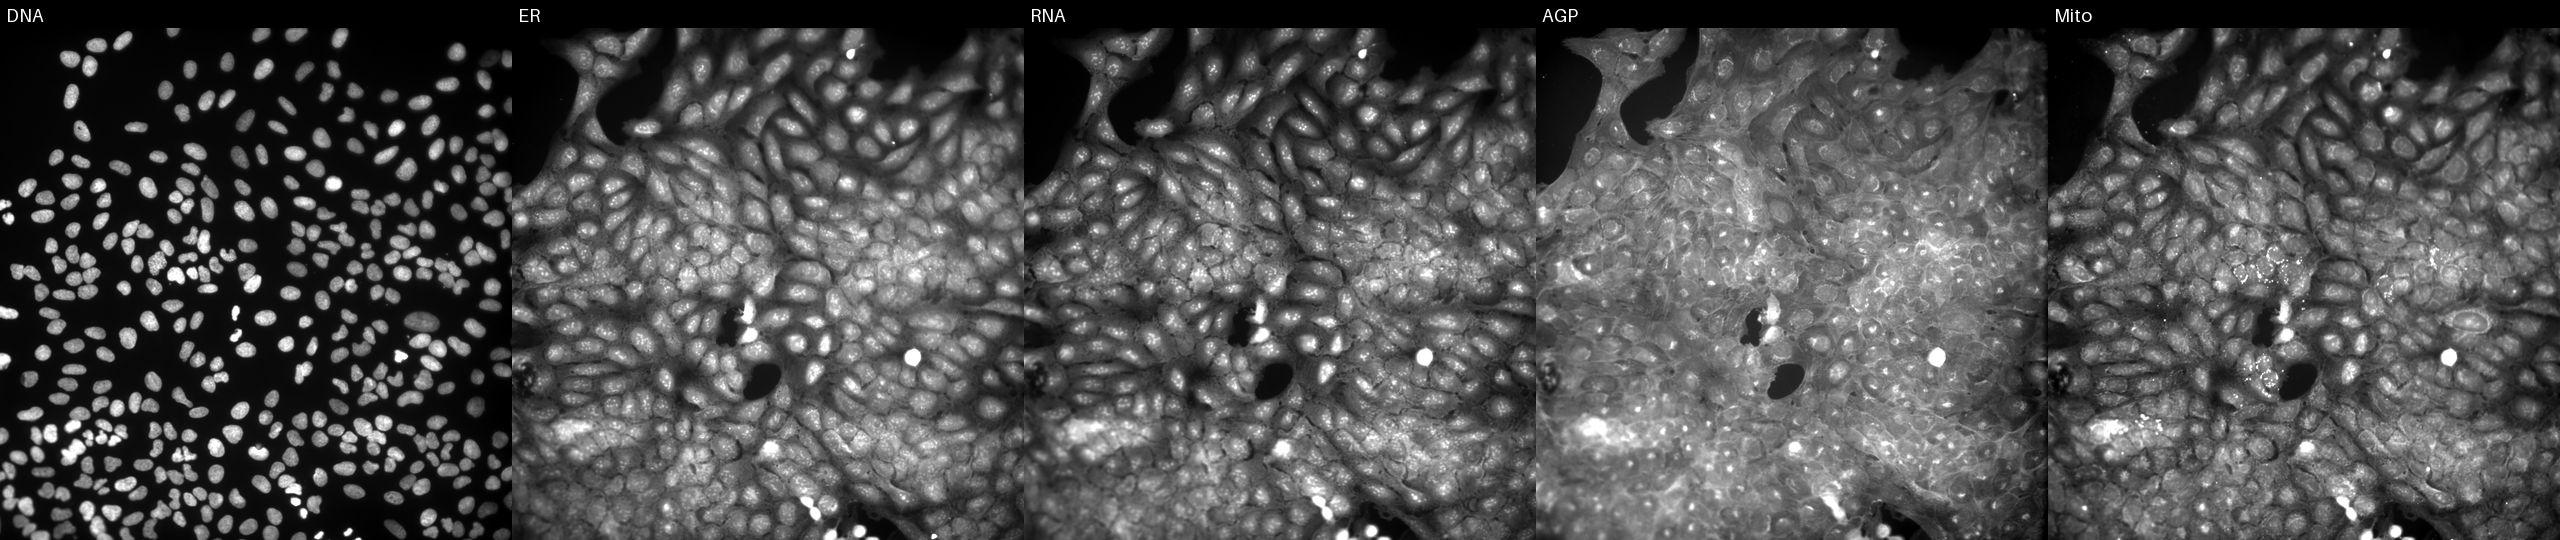
This image strip shows the five Cell Painting channels for a single field of U2OS cells exposed to a small-molecule compound (InChIKey ILJICEVCHRZSOT-UHFFFAOYSA-N) [SMILES: Cc1oc2c(C)c3oc(=O)c4c(c3cc2c1C)CCC4] (JUMP id JCP2022_035801). Channels (left→right): DNA, ER, RNA, AGP, and Mito. Source 9, plate GR00003381, well AF07.